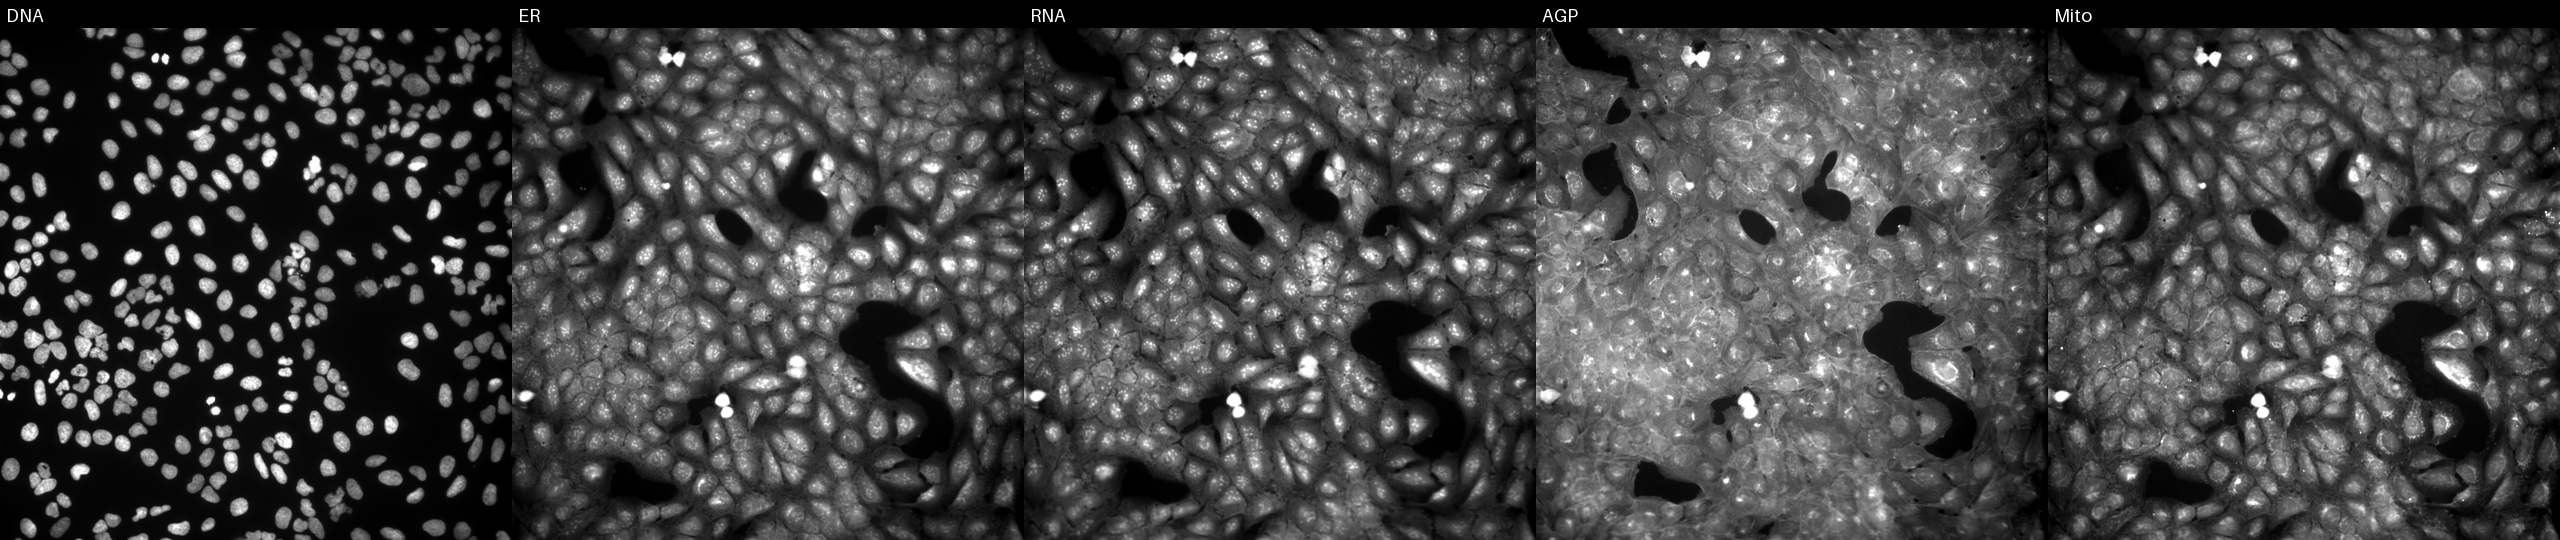
JUMP Cell Painting — COMPOUND plate. U2OS cells treated with a small-molecule compound (InChIKey OBBHIUSCNTVXPG-UHFFFAOYSA-N) (JUMP id JCP2022_062648). Panels show, left to right, DNA (nuclei); ER (endoplasmic reticulum); RNA (nucleoli and cytoplasmic RNA); AGP (actin cytoskeleton, Golgi, and plasma membrane); Mito (mitochondria). Source 9, plate GR00003382, well W29.